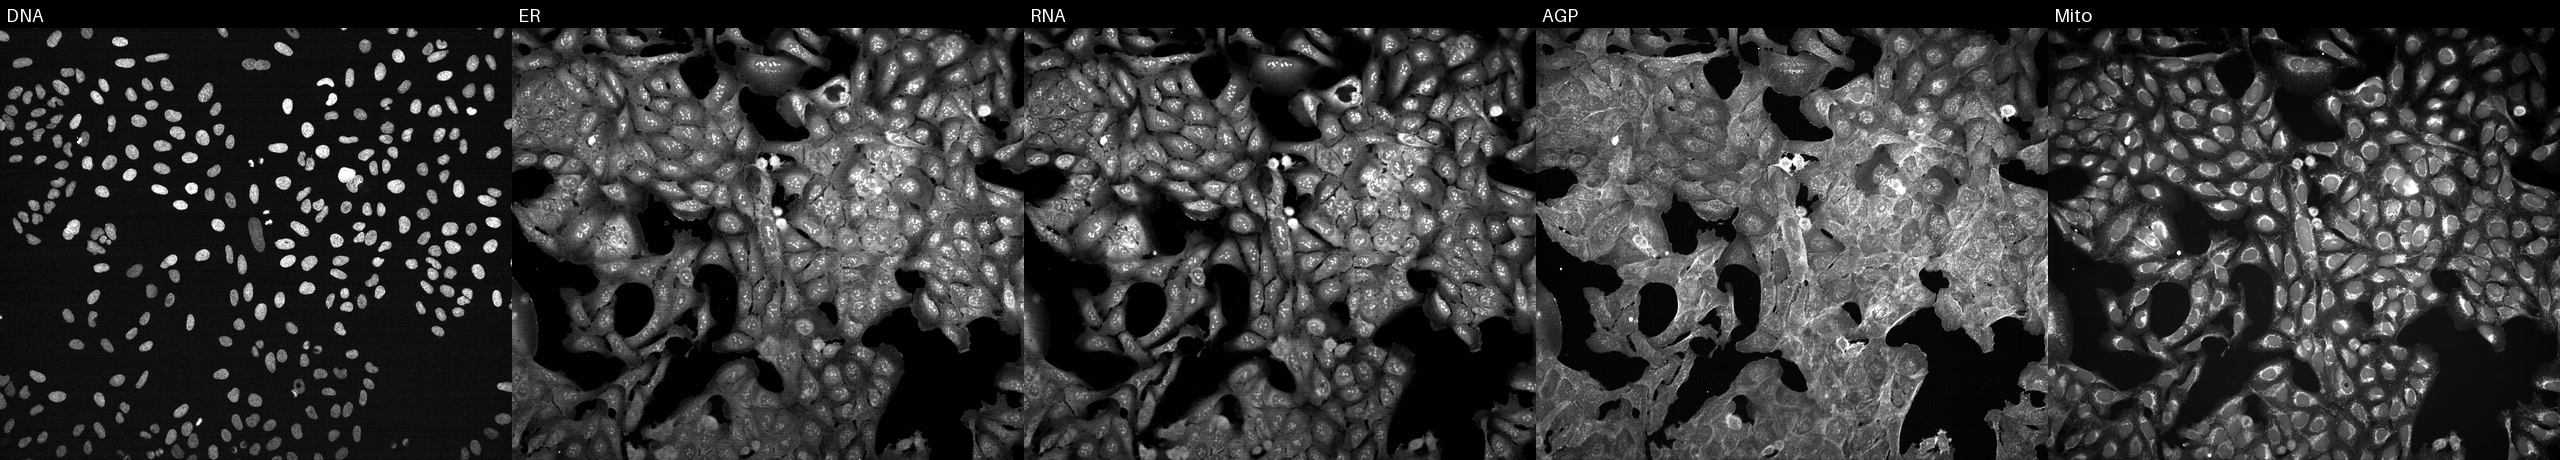
Five-channel Cell Painting image of U2OS cells exposed to a small-molecule compound (InChIKey LPYXWGMUVRGUOY-UHFFFAOYSA-N). Panels show, left to right, DNA, ER, RNA, AGP, and Mito. Source 7, plate CP3-SC1-25, well A03.